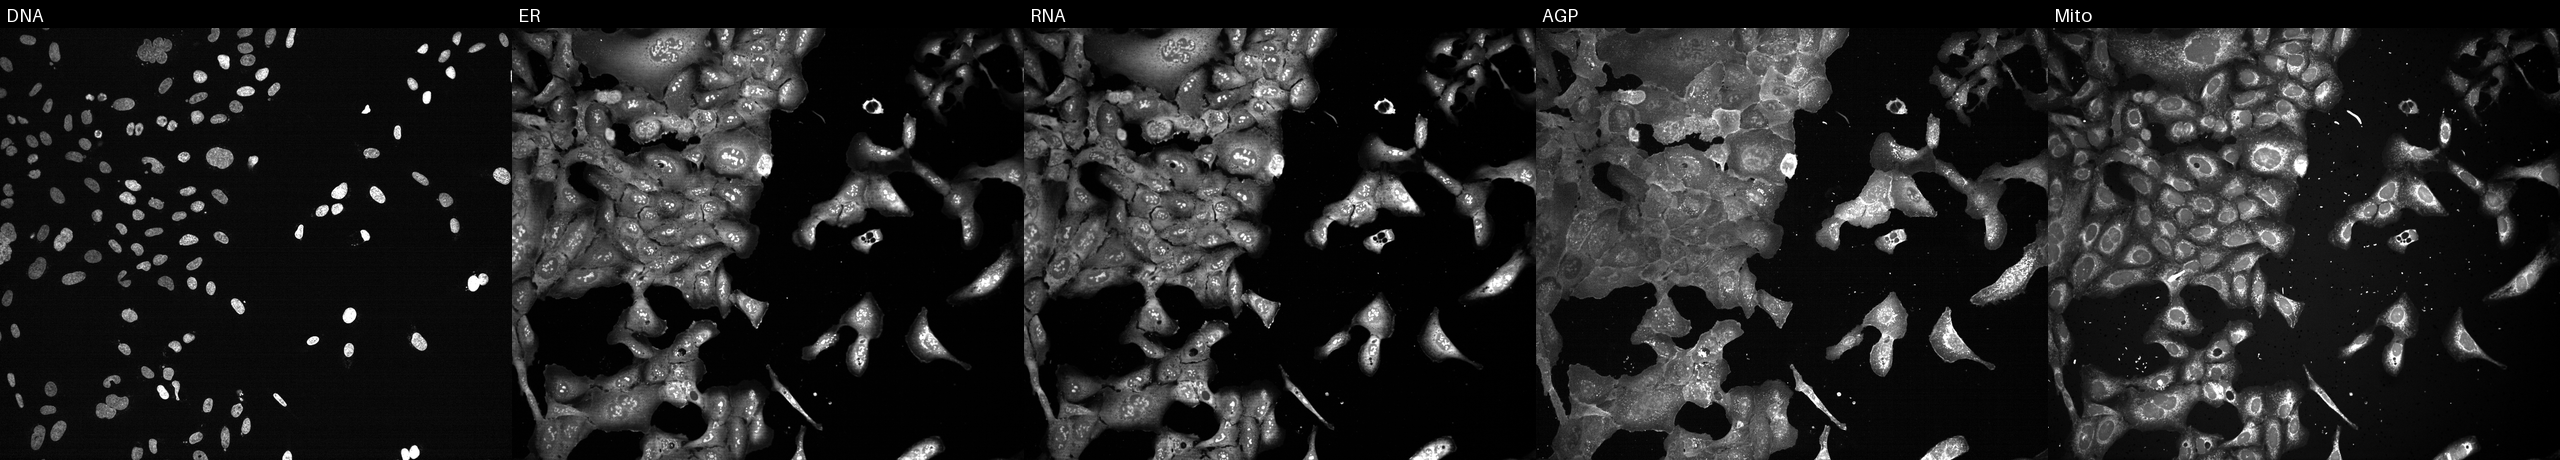
High-content fluorescence microscopy (Cell Painting). Cell line: U2OS. Perturbation: following CRISPR knockout of TAZ (JUMP id JCP2022_806962). Channels (left→right): DNA (nuclei); ER (endoplasmic reticulum); RNA (nucleoli and cytoplasmic RNA); AGP (actin cytoskeleton, Golgi, and plasma membrane); Mito (mitochondria). Source 13, plate CP-CC9-R5-01, well E06.